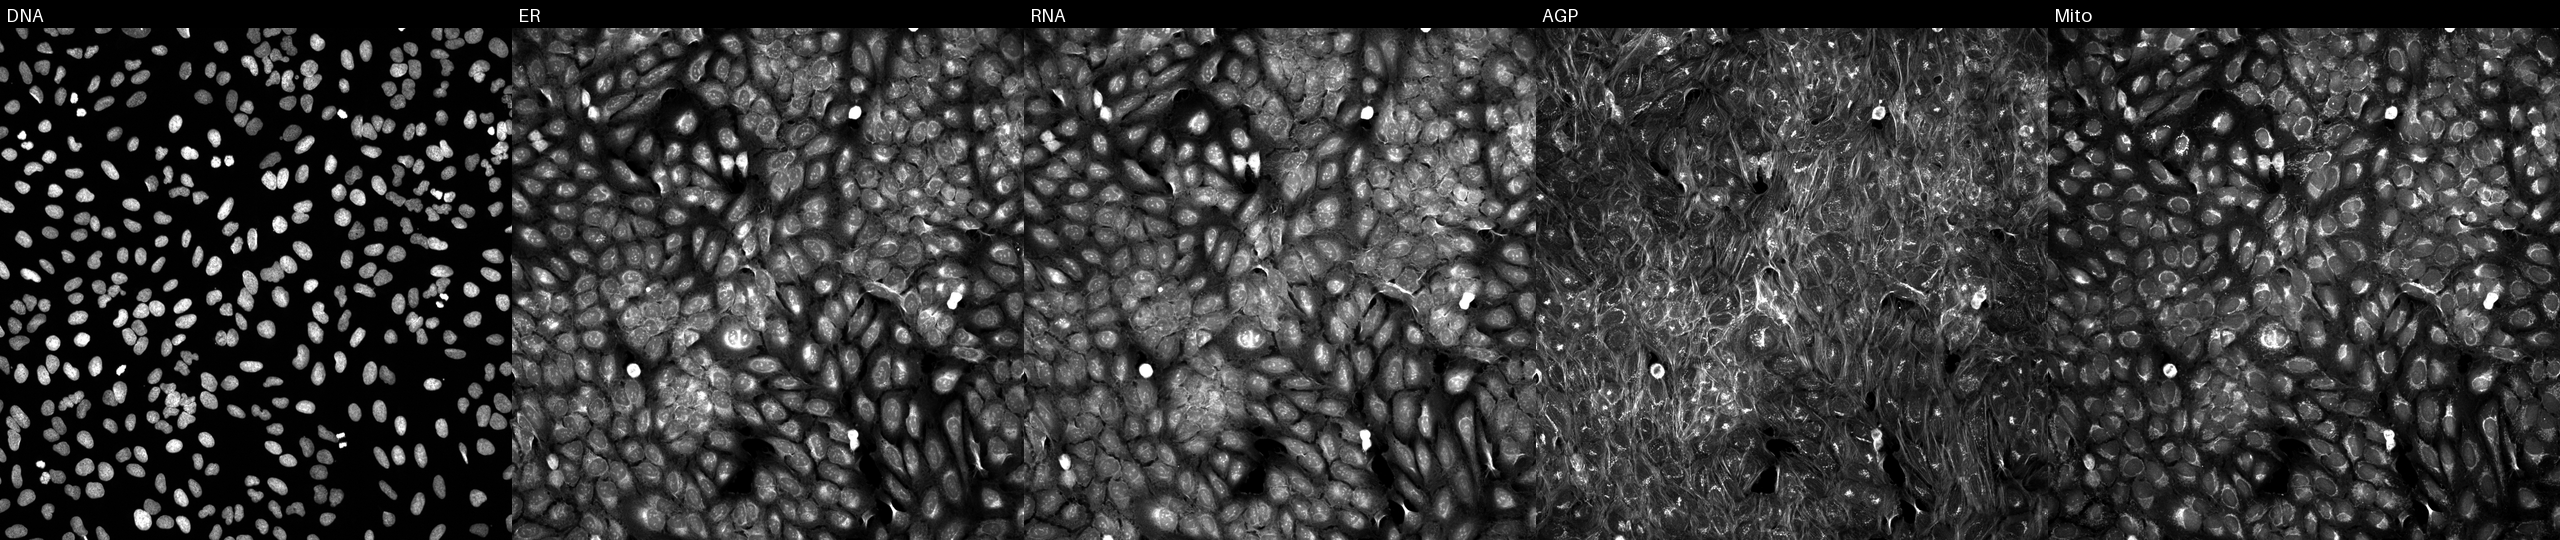
Five-channel Cell Painting image of U2OS cells exposed to a small-molecule compound (InChIKey NXNKJLOEGWSJGI-UHFFFAOYSA-N). From left to right: Hoechst 33342, concanavalin A, SYTO 14, phalloidin and WGA, MitoTracker. Source 5, plate ACPJUM012, well P08.